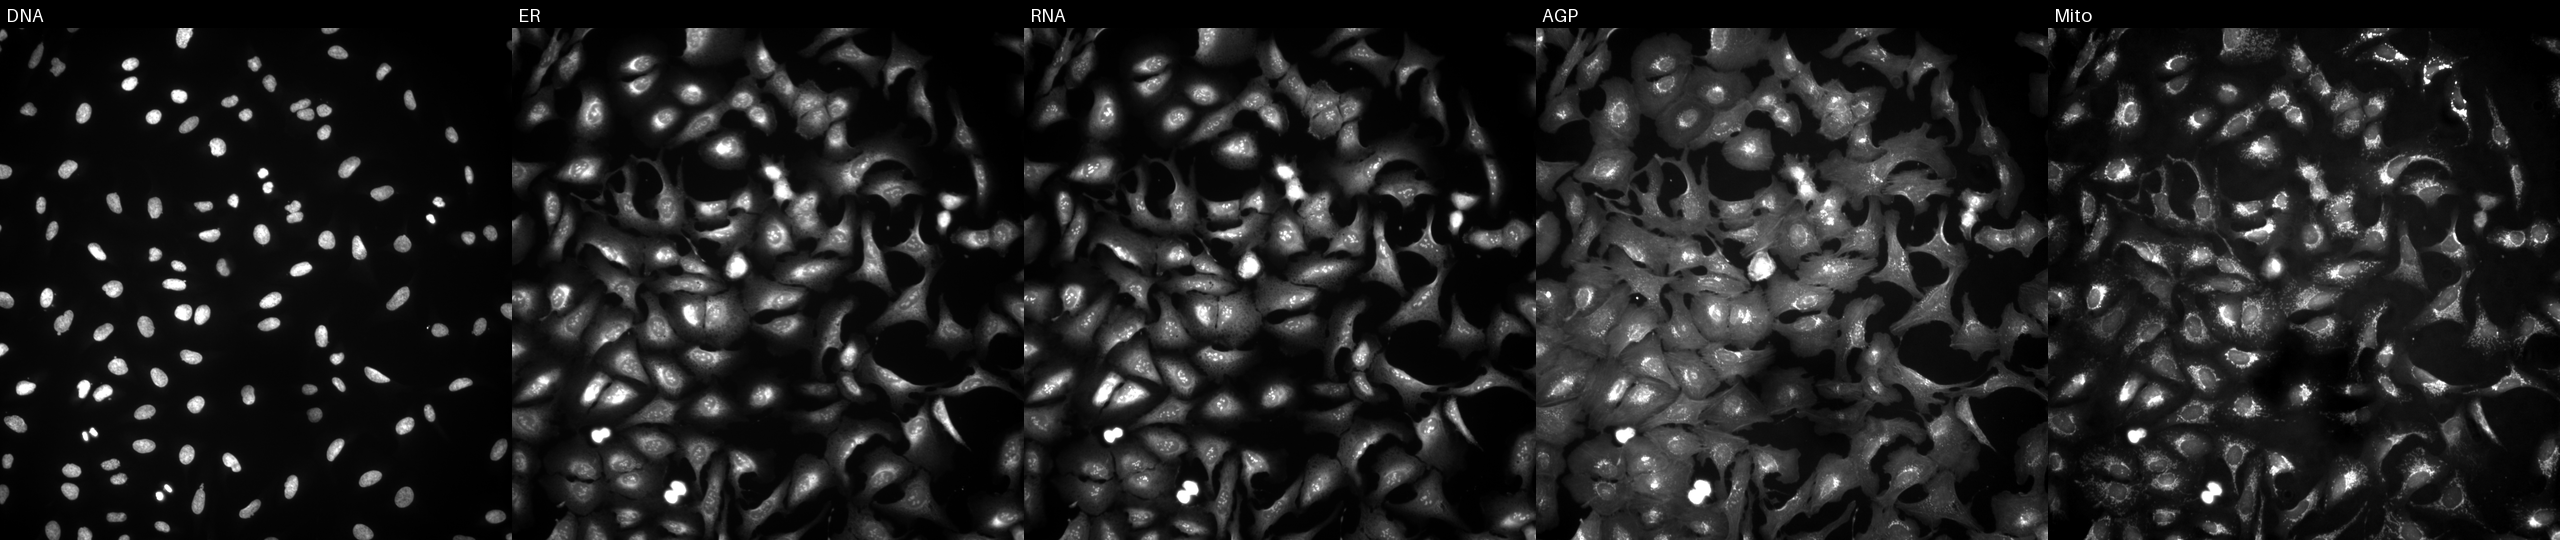
Five-channel Cell Painting image of U2OS cells transduced with an ORF construct for SLITRK3 (JUMP id JCP2022_902526). Channels (left→right): DNA, ER, RNA, AGP, and Mito.